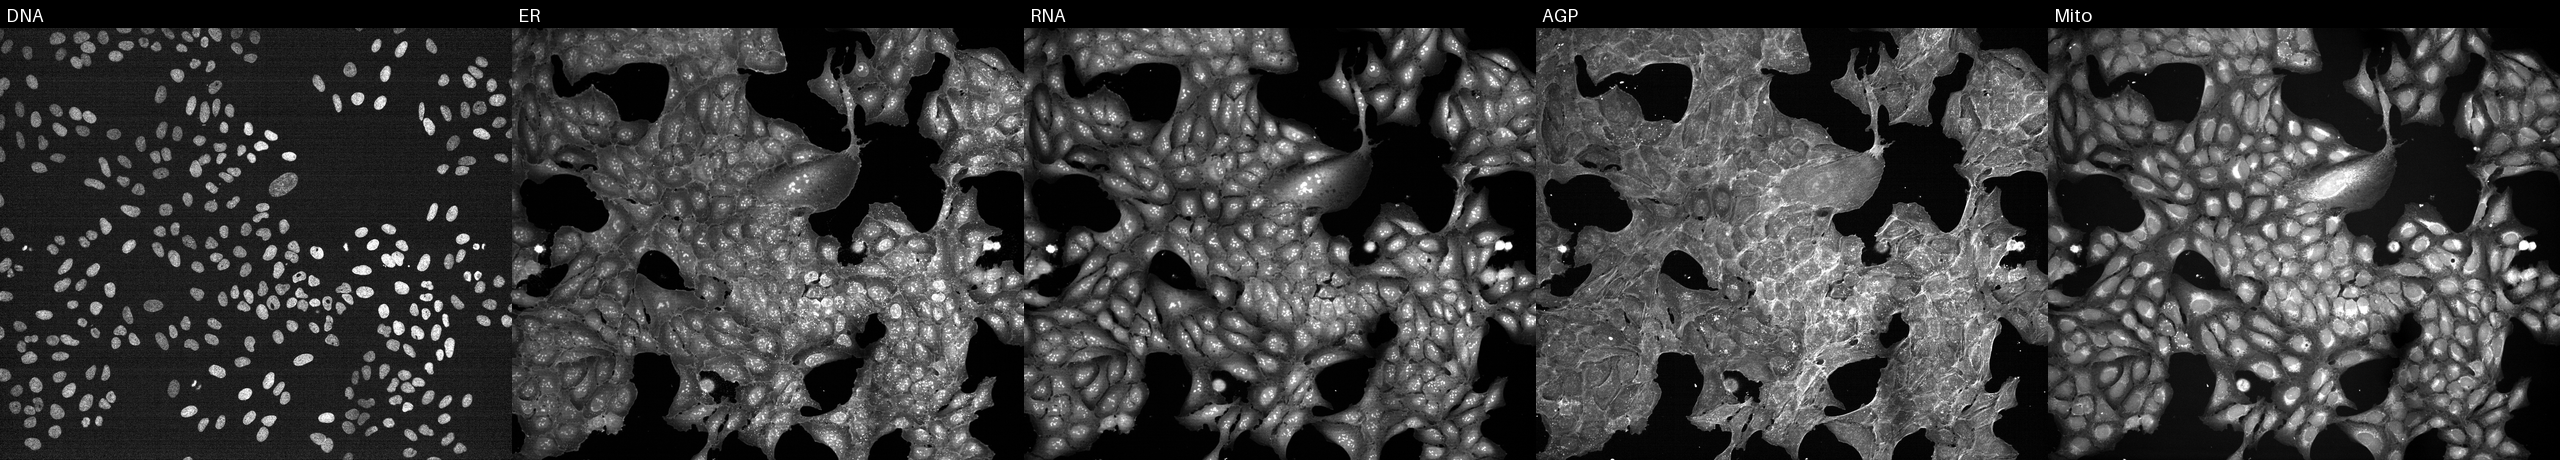
High-content fluorescence microscopy (Cell Painting). Cell line: U2OS. Perturbation: treated with a small-molecule compound [SMILES: FC(F)(F)c1cc(NC(=S)Nc2ccc(Br)cc2-c2nn[nH]n2)cc(C(F)(F)F)c1]. Channels (left→right): DNA, ER, RNA, AGP, and Mito.